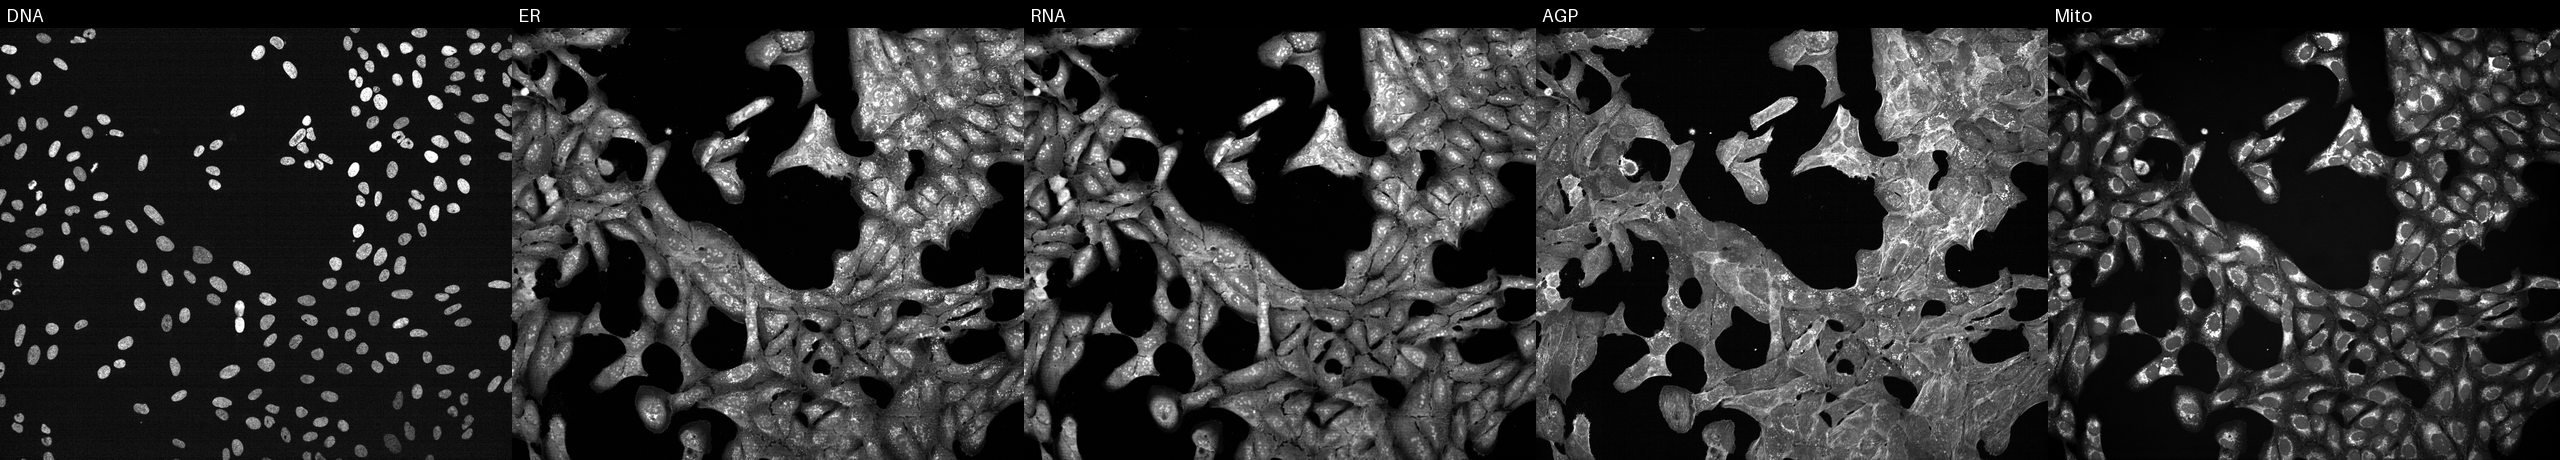
This image strip shows the five Cell Painting channels for a single field of U2OS cells exposed to a small-molecule compound (InChIKey NUIKTBLZSPQGCP-UHFFFAOYSA-N) [SMILES: CCOc1ccc(-c2nc(-c3cccc4c3CCC4NCCO)no2)cc1OCC]. Channels (left→right): DNA, ER, RNA, AGP, and Mito.